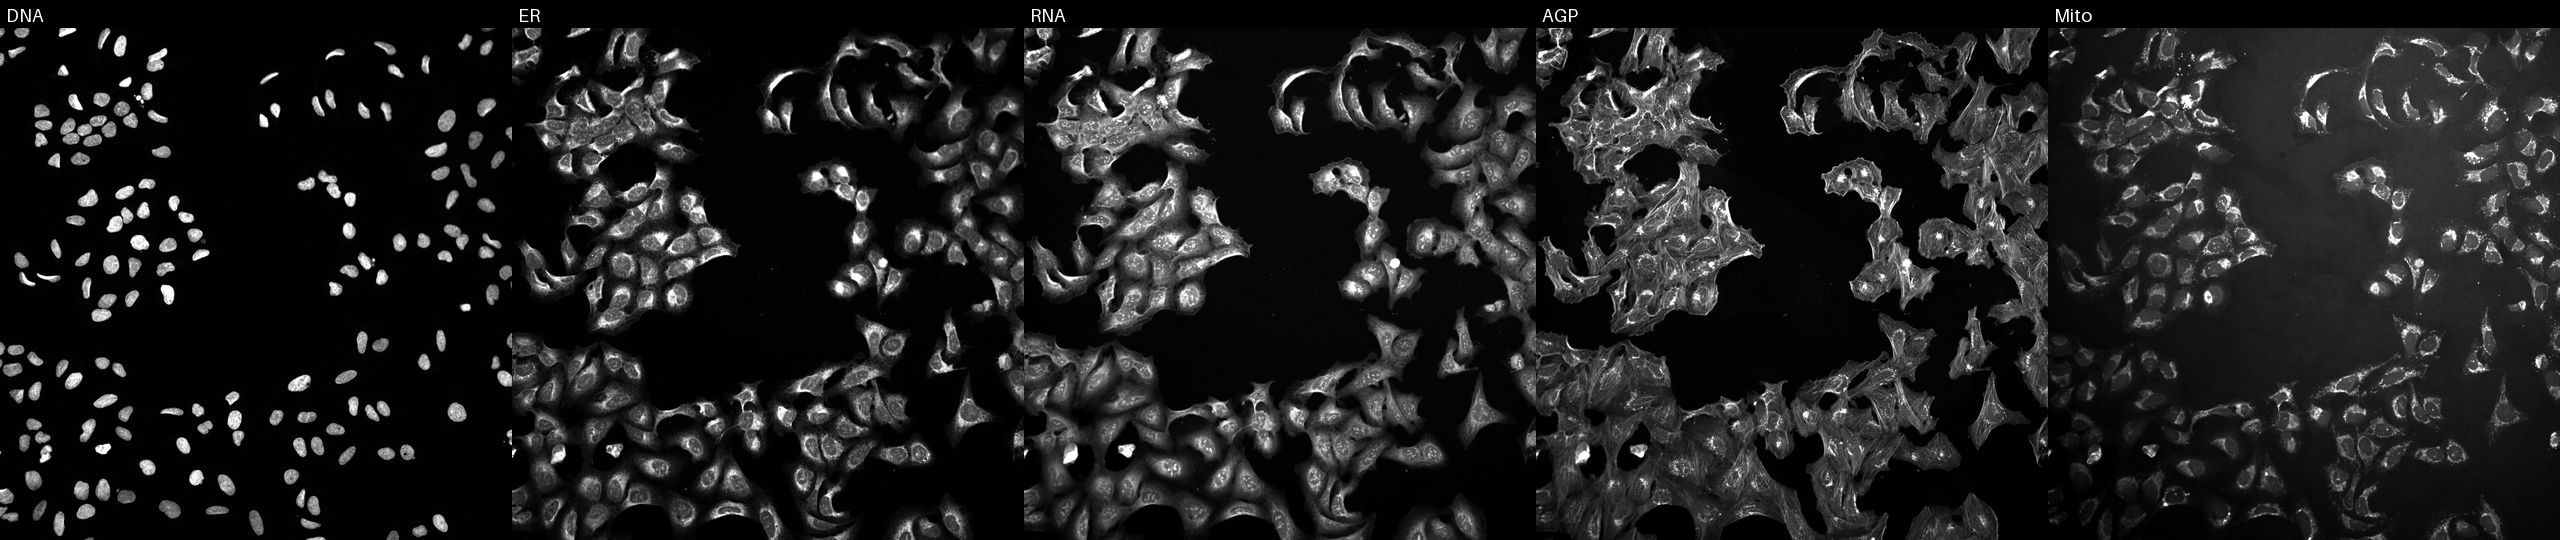
JUMP Cell Painting — COMPOUND plate. U2OS cells treated with NVS-PAK1-1 (positive-control compound) (JUMP id JCP2022_064022). From left to right: Hoechst 33342, concanavalin A, SYTO 14, phalloidin and WGA, MitoTracker.